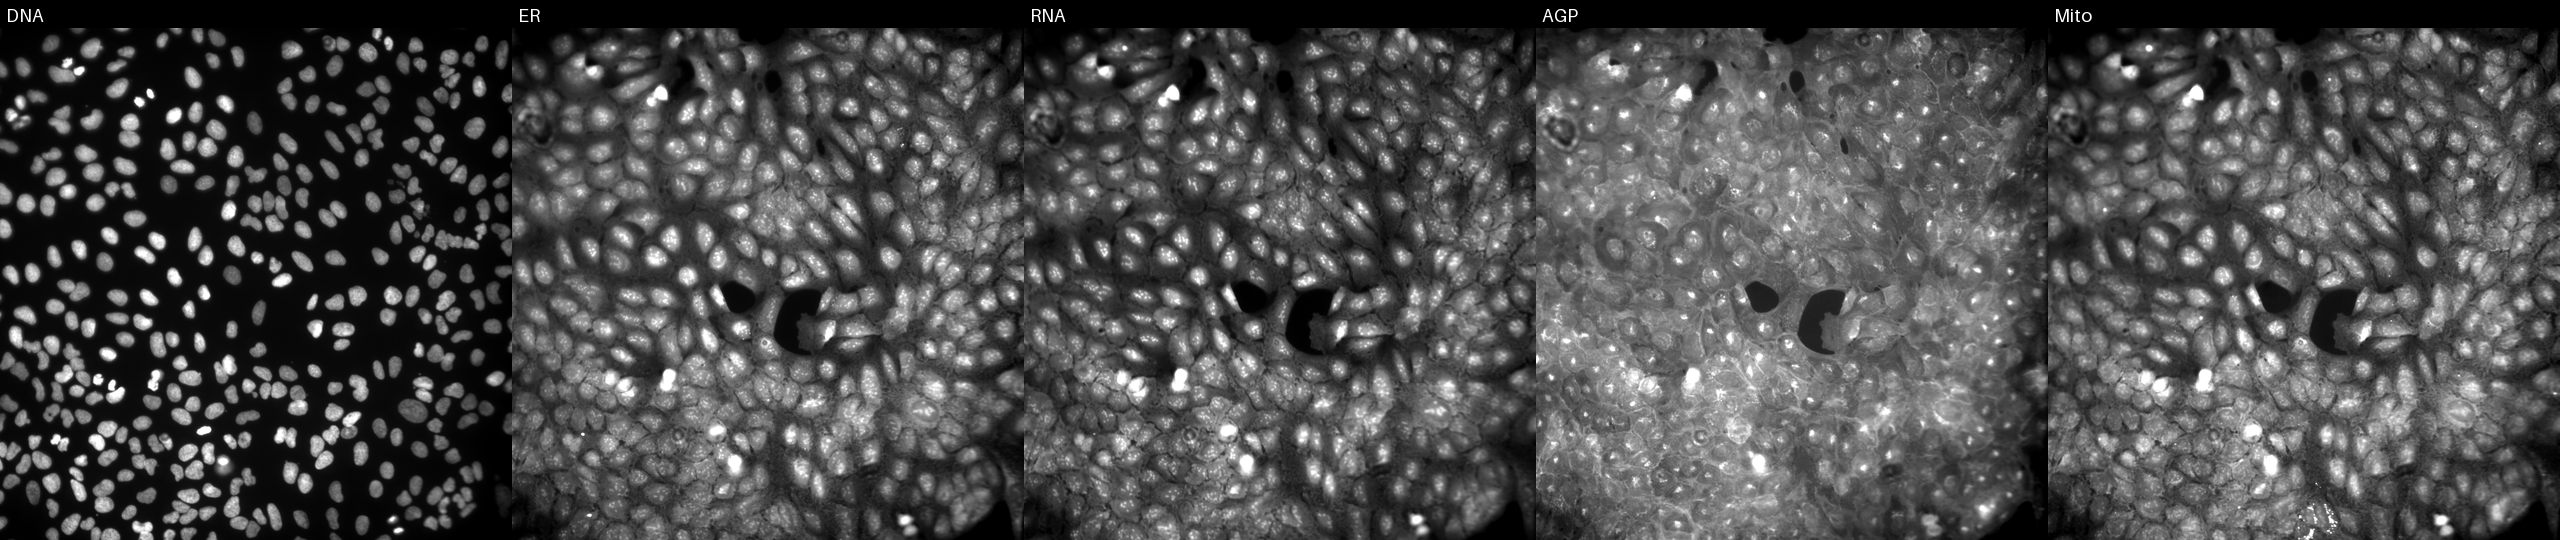
This image strip shows the five Cell Painting channels for a single field of U2OS cells exposed to a small-molecule compound (InChIKey MJKWIWJNIFHRIW-UHFFFAOYSA-N) [SMILES: CCOC(=O)Nc1sc(=NS(=O)(=O)c2ccc(C)cc2)[nH]c1C]. Panels show, left to right, DNA (nuclei); ER (endoplasmic reticulum); RNA (nucleoli and cytoplasmic RNA); AGP (actin cytoskeleton, Golgi, and plasma membrane); Mito (mitochondria).